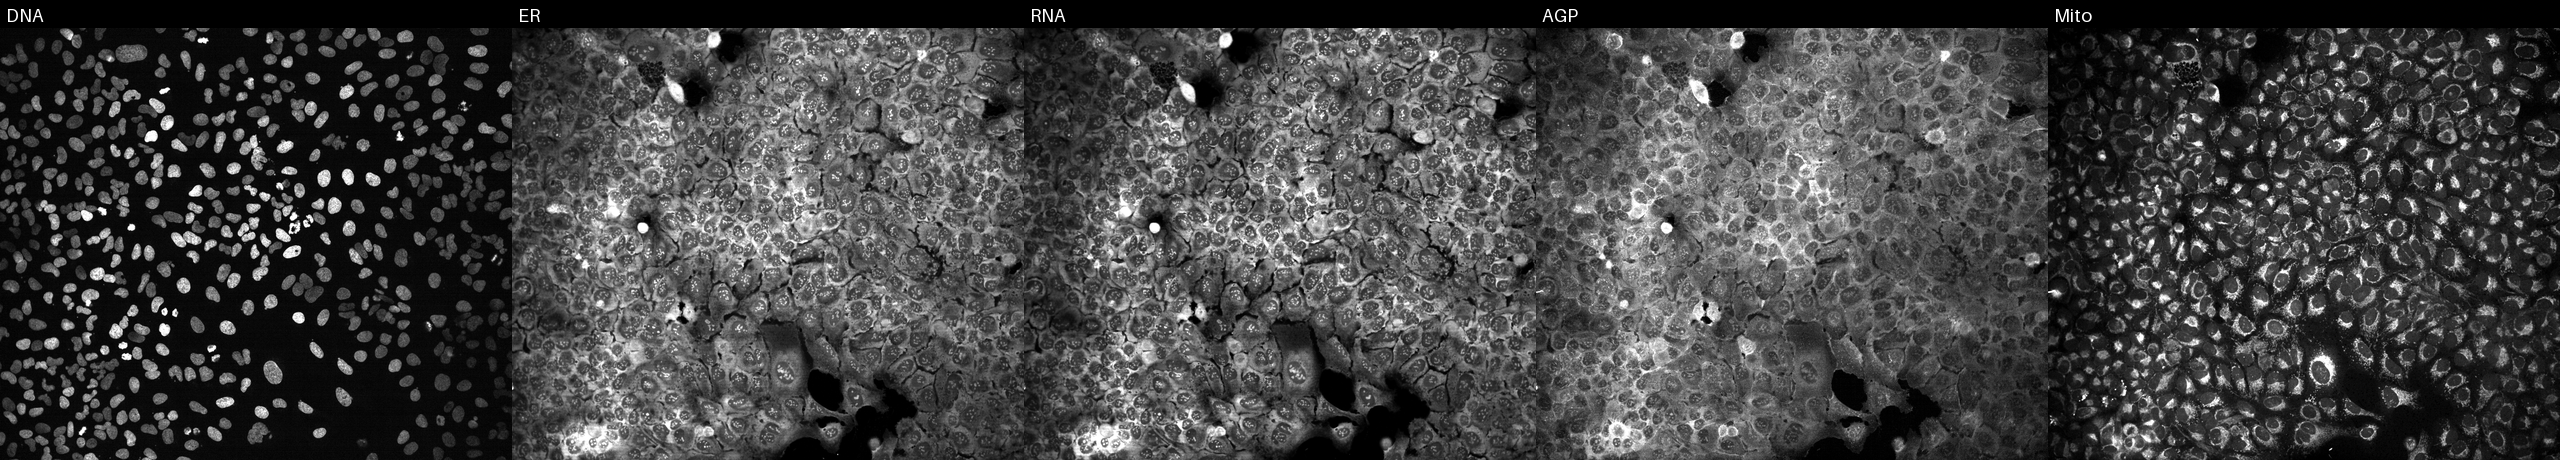
High-content fluorescence microscopy (Cell Painting). Cell line: U2OS. Perturbation: with PIK3AP1 knocked out by CRISPR. Channels (left→right): DNA, ER, RNA, AGP, and Mito. Source 13, plate CP-CC9-R3-01, well K19.